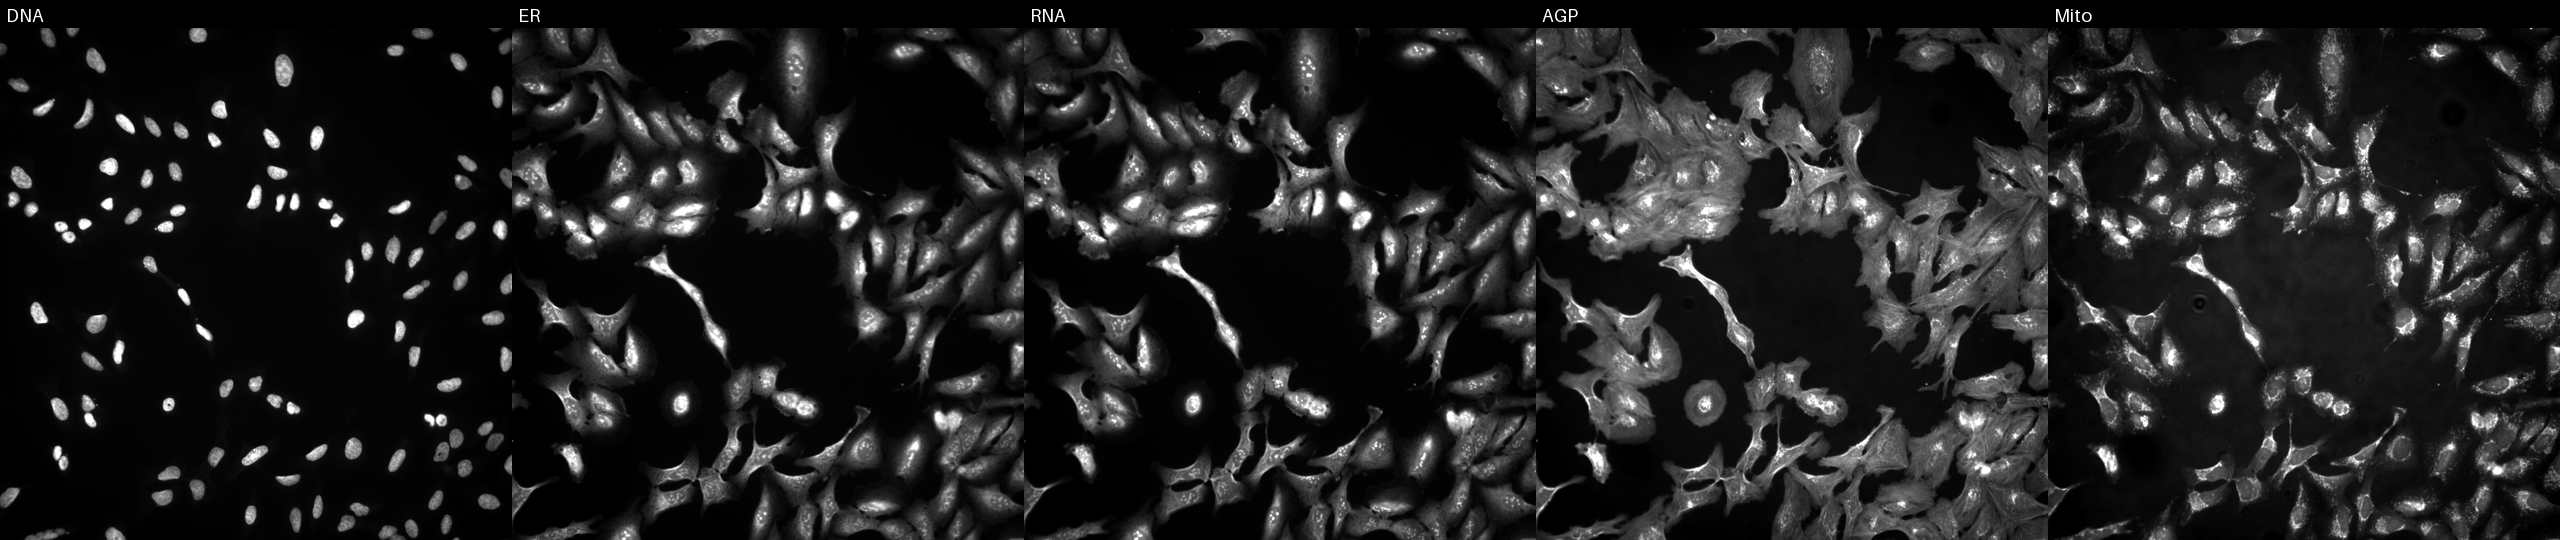
Five-channel Cell Painting image of U2OS cells with GAGE12E overexpressed (ORF). From left to right: DNA (nuclei); ER (endoplasmic reticulum); RNA (nucleoli and cytoplasmic RNA); AGP (actin cytoskeleton, Golgi, and plasma membrane); Mito (mitochondria).